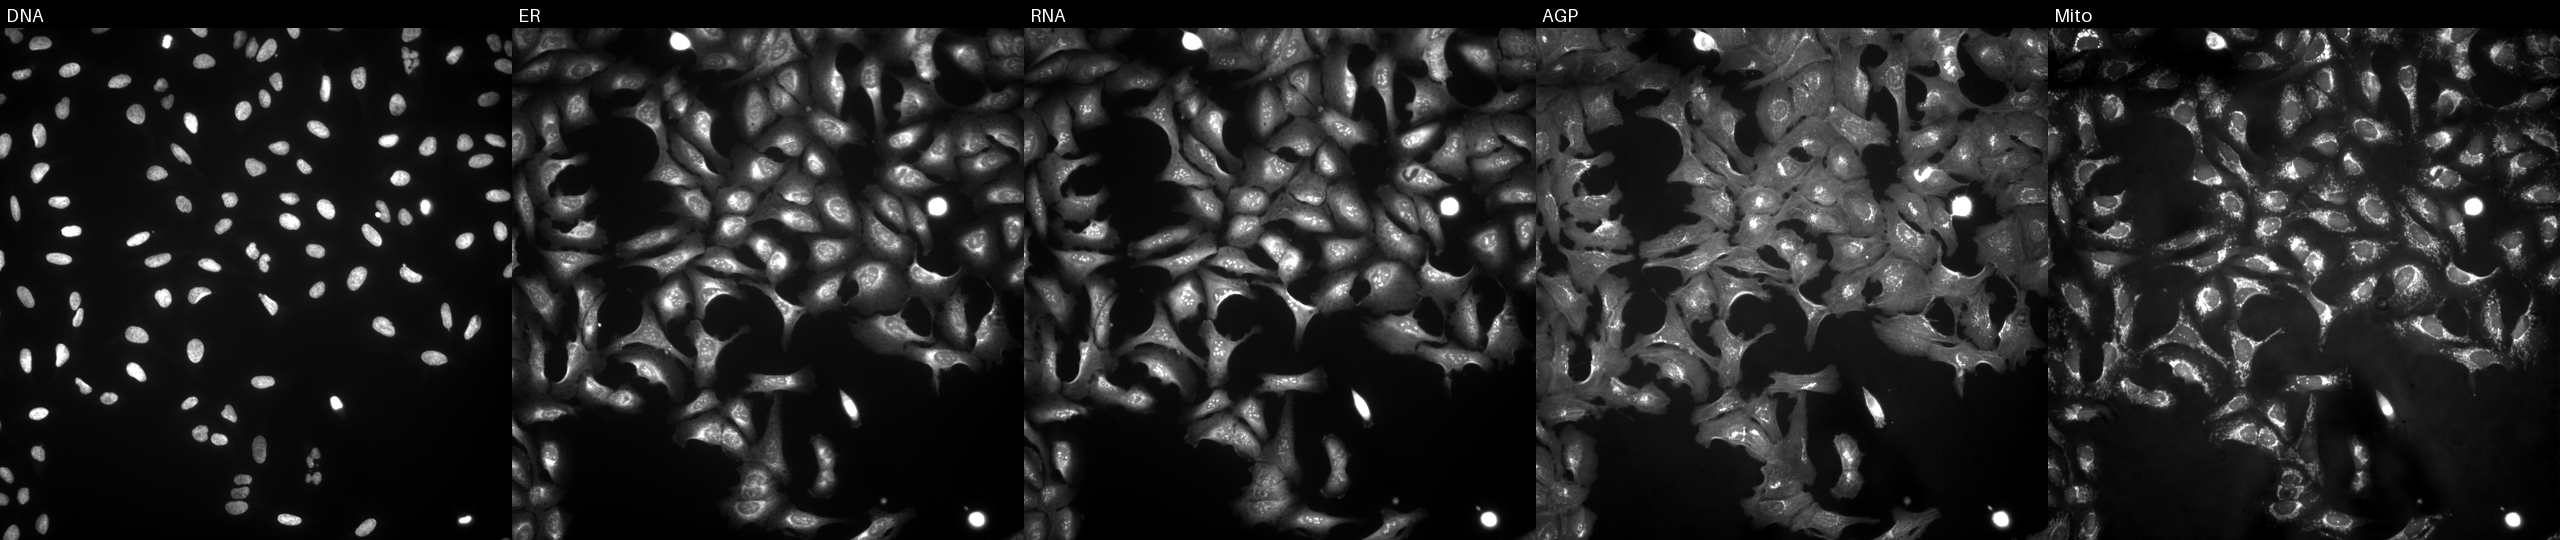
Five-channel Cell Painting image of U2OS cells with CASP9 overexpressed (ORF) (JUMP id JCP2022_900209). From left to right: Hoechst 33342, concanavalin A, SYTO 14, phalloidin and WGA, MitoTracker. Source 4, plate BR00123506, well B24.